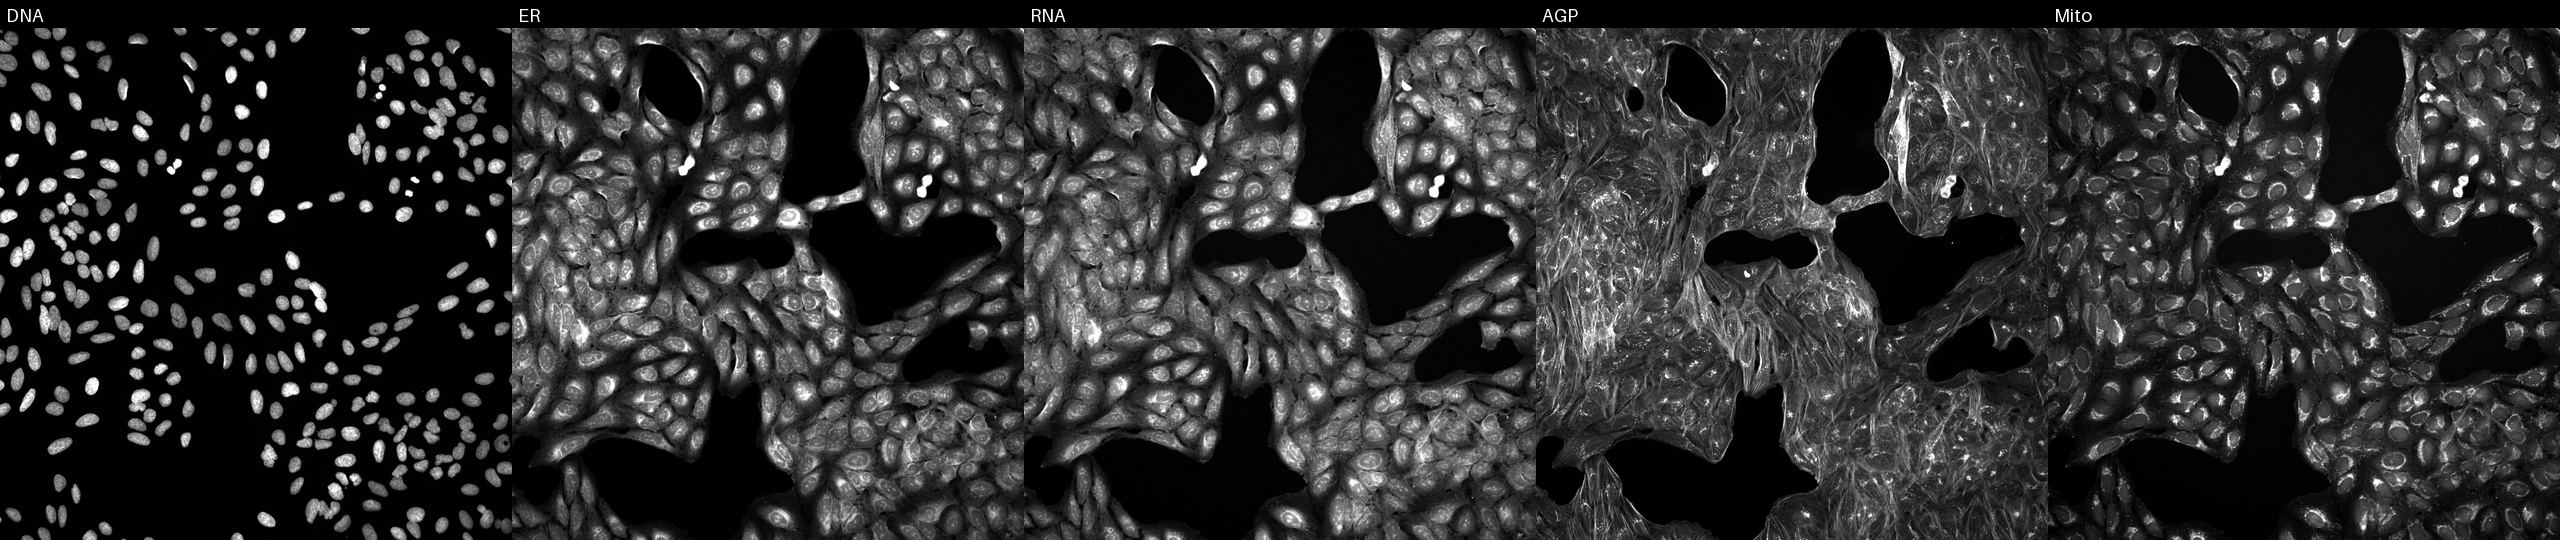
Five-channel Cell Painting image of U2OS cells perturbed with a small-molecule compound (InChIKey UIEATEWHFDRYRU-UHFFFAOYSA-N) (JUMP id JCP2022_089383). Channels (left→right): DNA (nuclei); ER (endoplasmic reticulum); RNA (nucleoli and cytoplasmic RNA); AGP (actin cytoskeleton, Golgi, and plasma membrane); Mito (mitochondria).